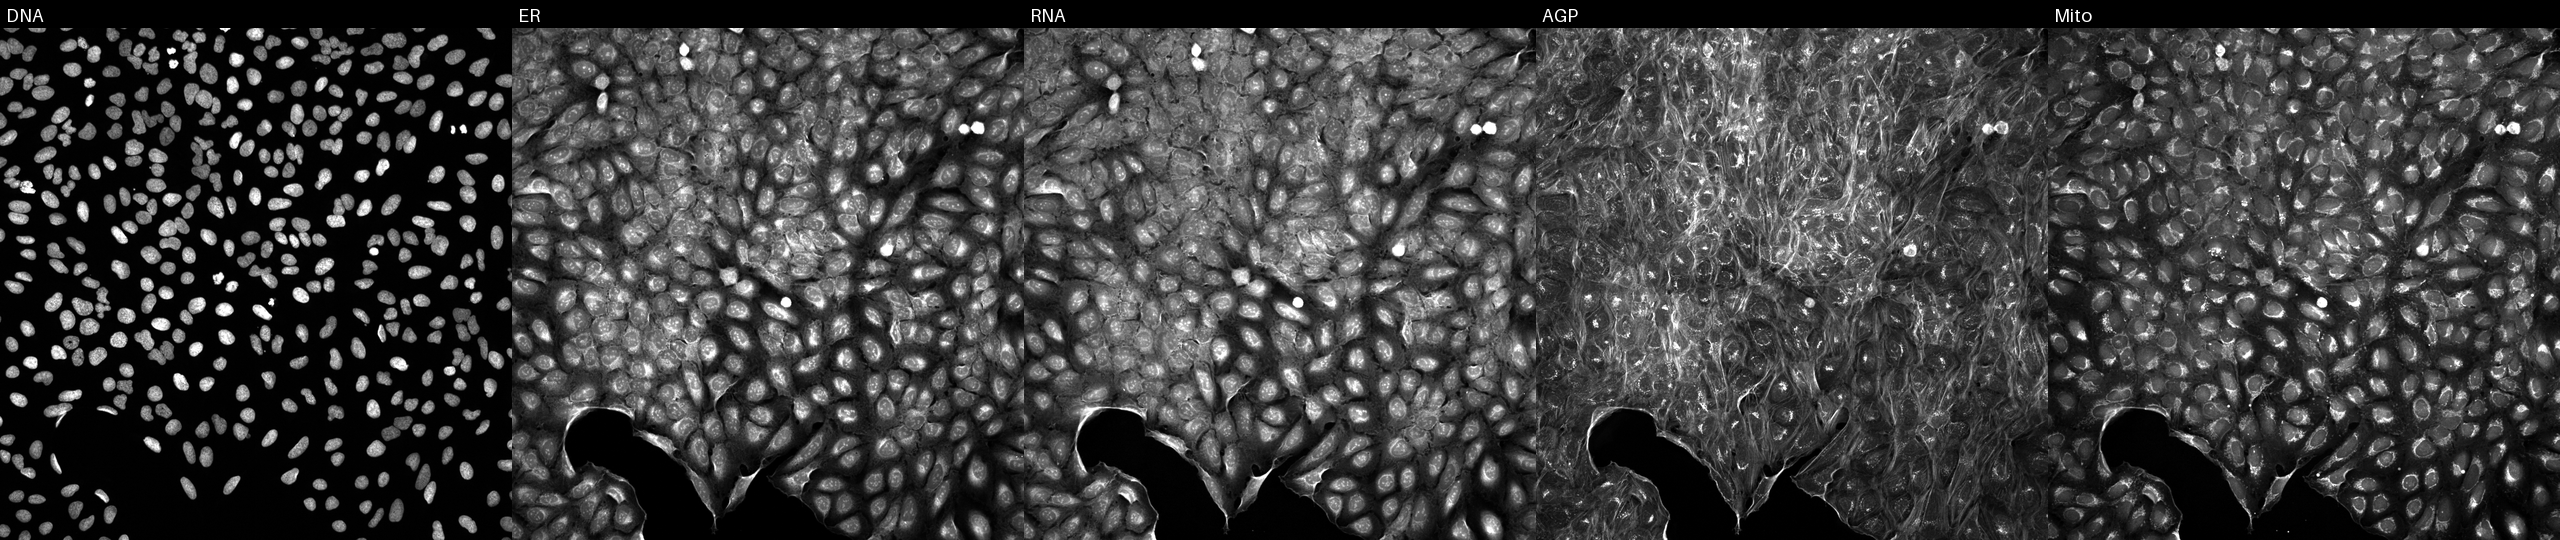
U2OS cells, Cell Painting assay, treated with a small-molecule compound (InChIKey ICDMLAQPOAVWNH-UHFFFAOYSA-N) (JUMP id JCP2022_034137). Channels (left→right): Hoechst 33342, concanavalin A, SYTO 14, phalloidin and WGA, MitoTracker. Each panel is percentile-stretched 16-bit fluorescence. Source 5, plate ACPJUM051, well P04.